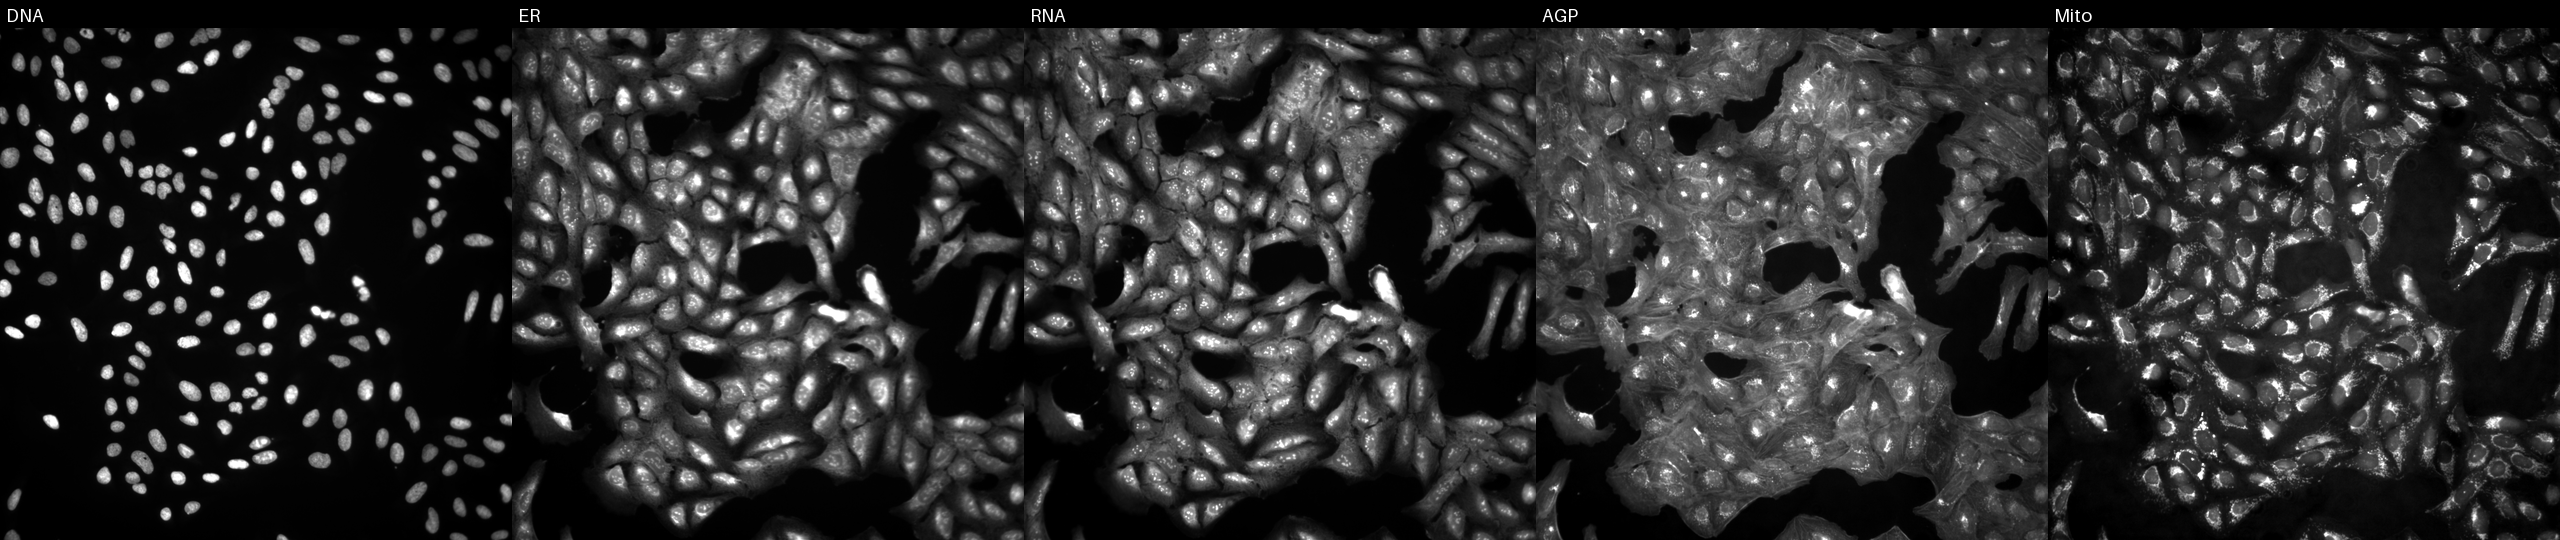
High-content fluorescence microscopy (Cell Painting). Cell line: U2OS. Perturbation: in an empty control well (no perturbation) (JUMP id JCP2022_999999). Channels (left→right): Hoechst 33342, concanavalin A, SYTO 14, phalloidin and WGA, MitoTracker.